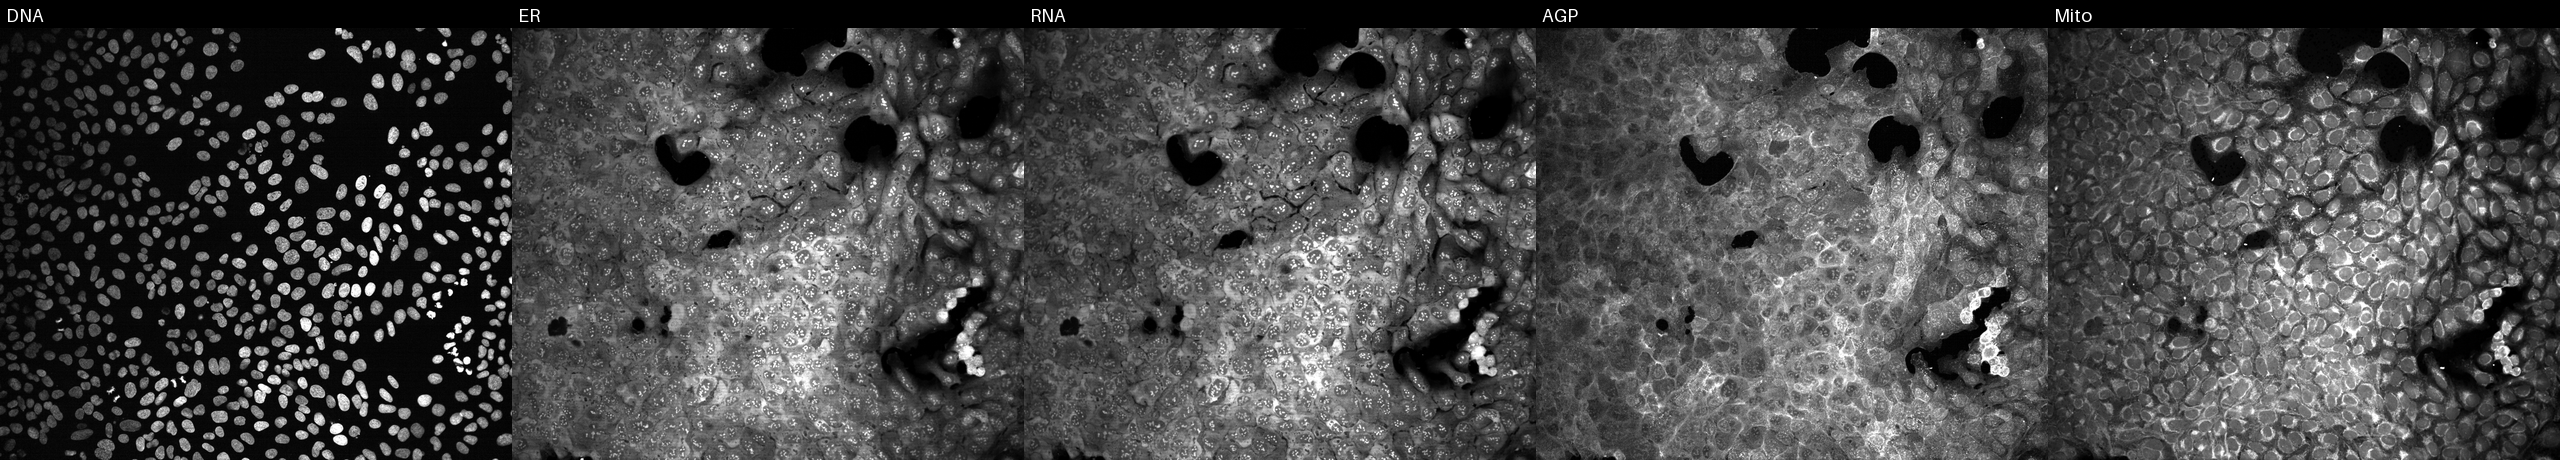
This image strip shows the five Cell Painting channels for a single field of U2OS cells treated with LY2109761 (positive-control compound). Channels (left→right): Hoechst 33342, concanavalin A, SYTO 14, phalloidin and WGA, MitoTracker.